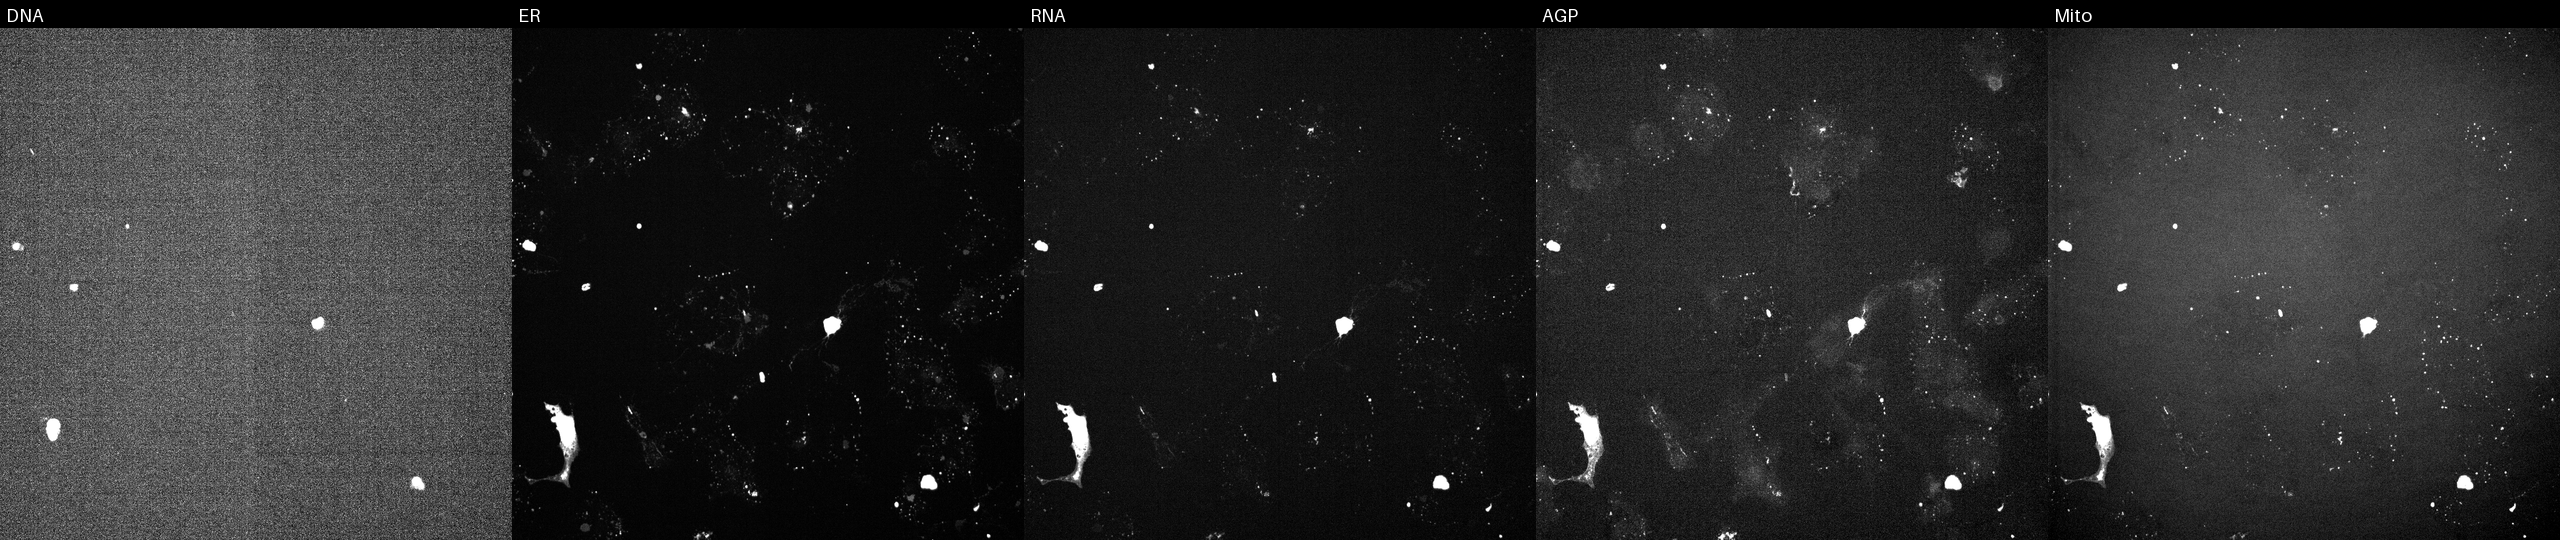
Five-channel Cell Painting image of U2OS cells perturbed with a small-molecule compound (InChIKey PBCZSGKMGDDXIJ-UHFFFAOYSA-N) (JUMP id JCP2022_067441). Panels show, left to right, Hoechst 33342, concanavalin A, SYTO 14, phalloidin and WGA, MitoTracker. Source 6, plate 110000293093, well G12.